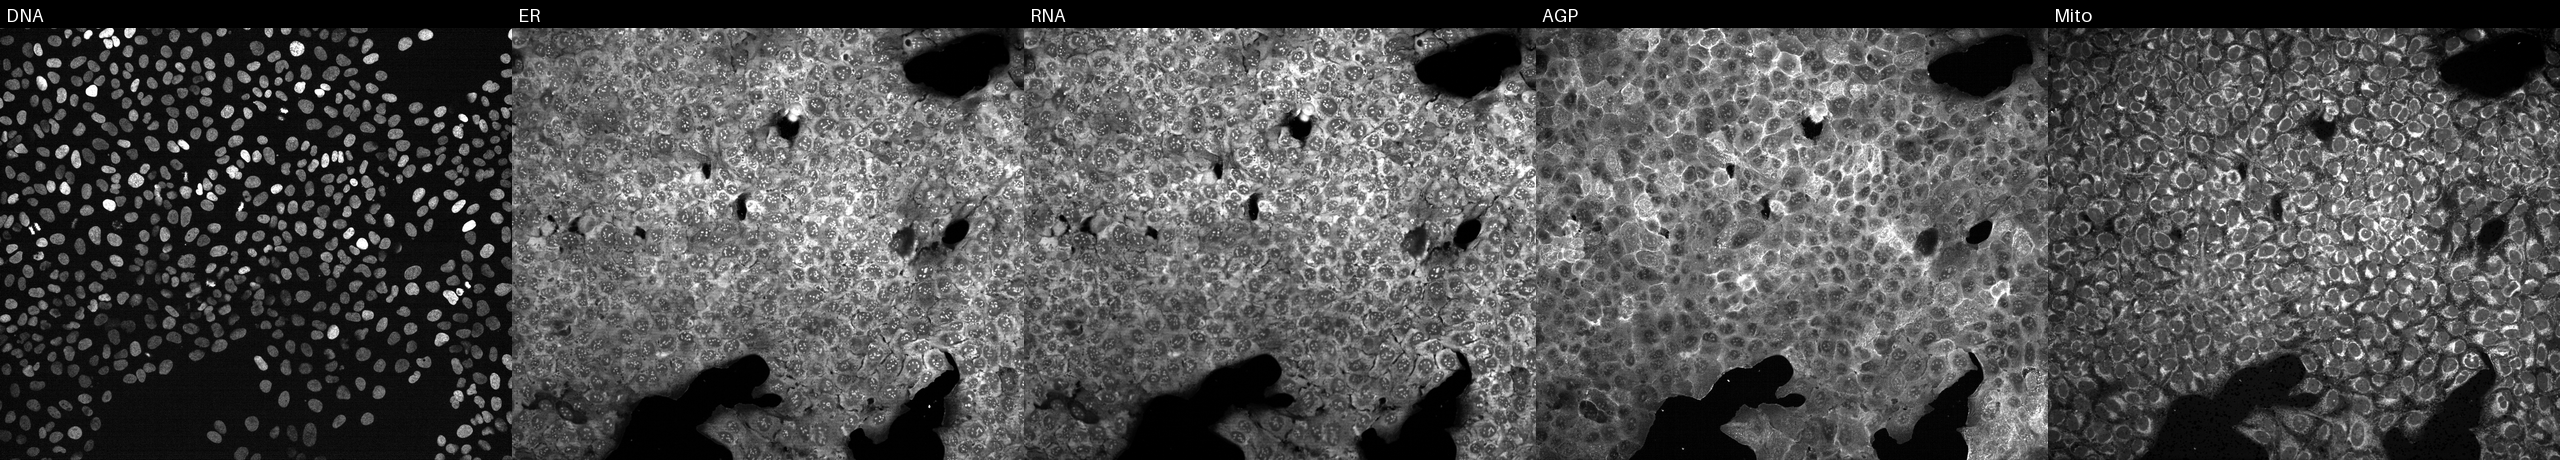
High-content fluorescence microscopy (Cell Painting). Cell line: U2OS. Perturbation: treated with LY2109761 (positive-control compound) (JUMP id JCP2022_035095). Panels show, left to right, DNA (nuclei); ER (endoplasmic reticulum); RNA (nucleoli and cytoplasmic RNA); AGP (actin cytoskeleton, Golgi, and plasma membrane); Mito (mitochondria). Source 13, plate CP-CC9-R4-03, well A24.